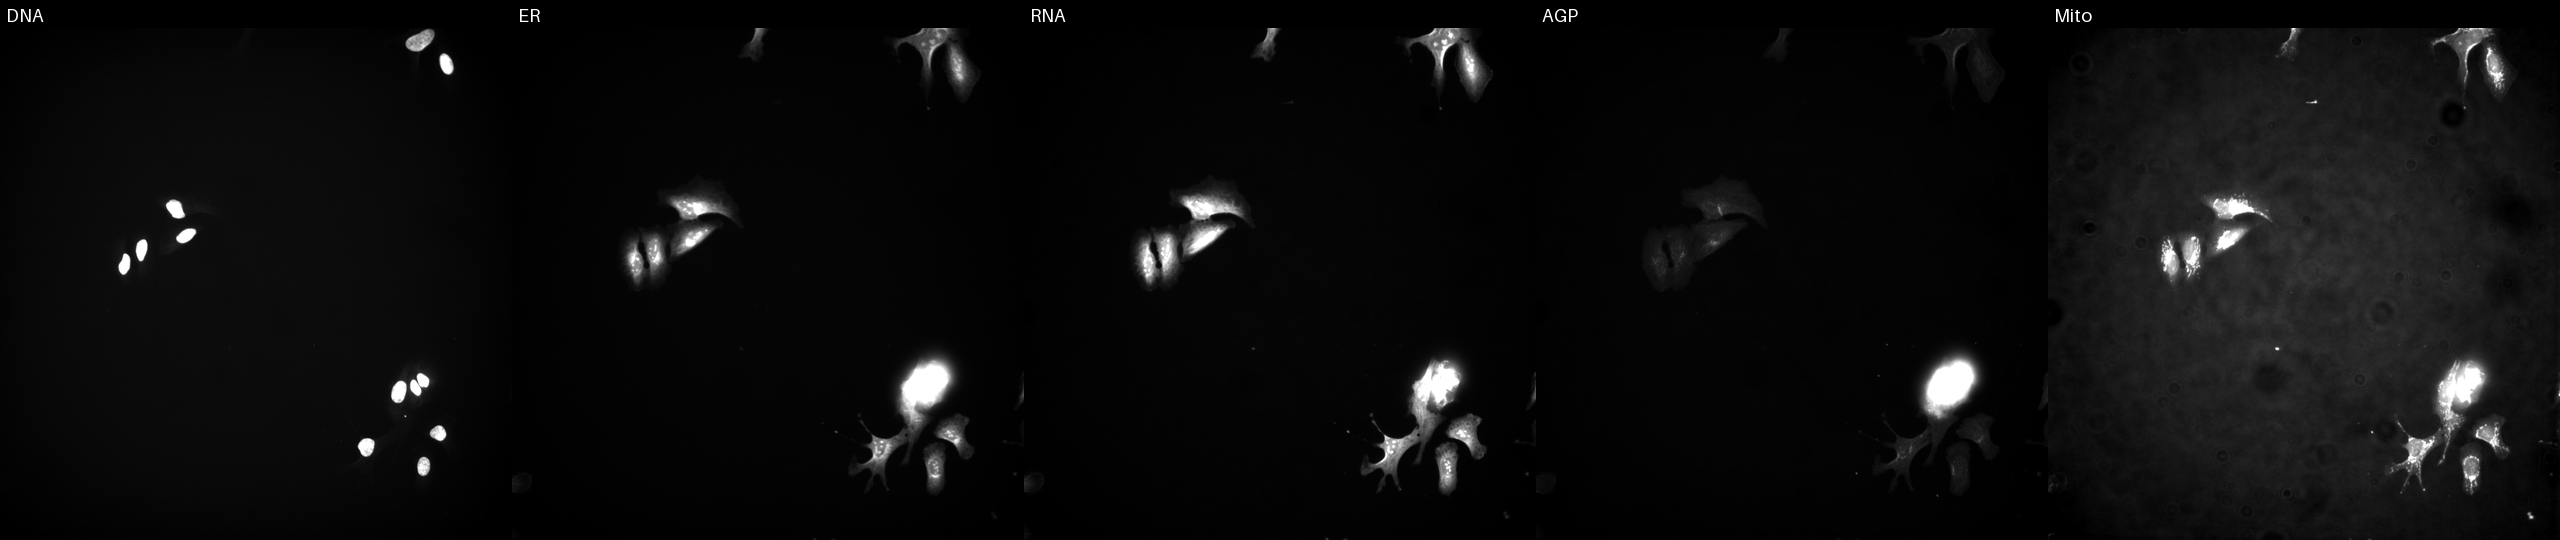
The five panels, left to right, show DNA (nuclei); ER (endoplasmic reticulum); RNA (nucleoli and cytoplasmic RNA); AGP (actin cytoskeleton, Golgi, and plasma membrane); Mito (mitochondria). U2OS osteosarcoma cells overexpressing BRSK2 via ORF transduction. Cell Painting assay, JUMP-CP dataset. Source 4, plate BR00123945, well I10.